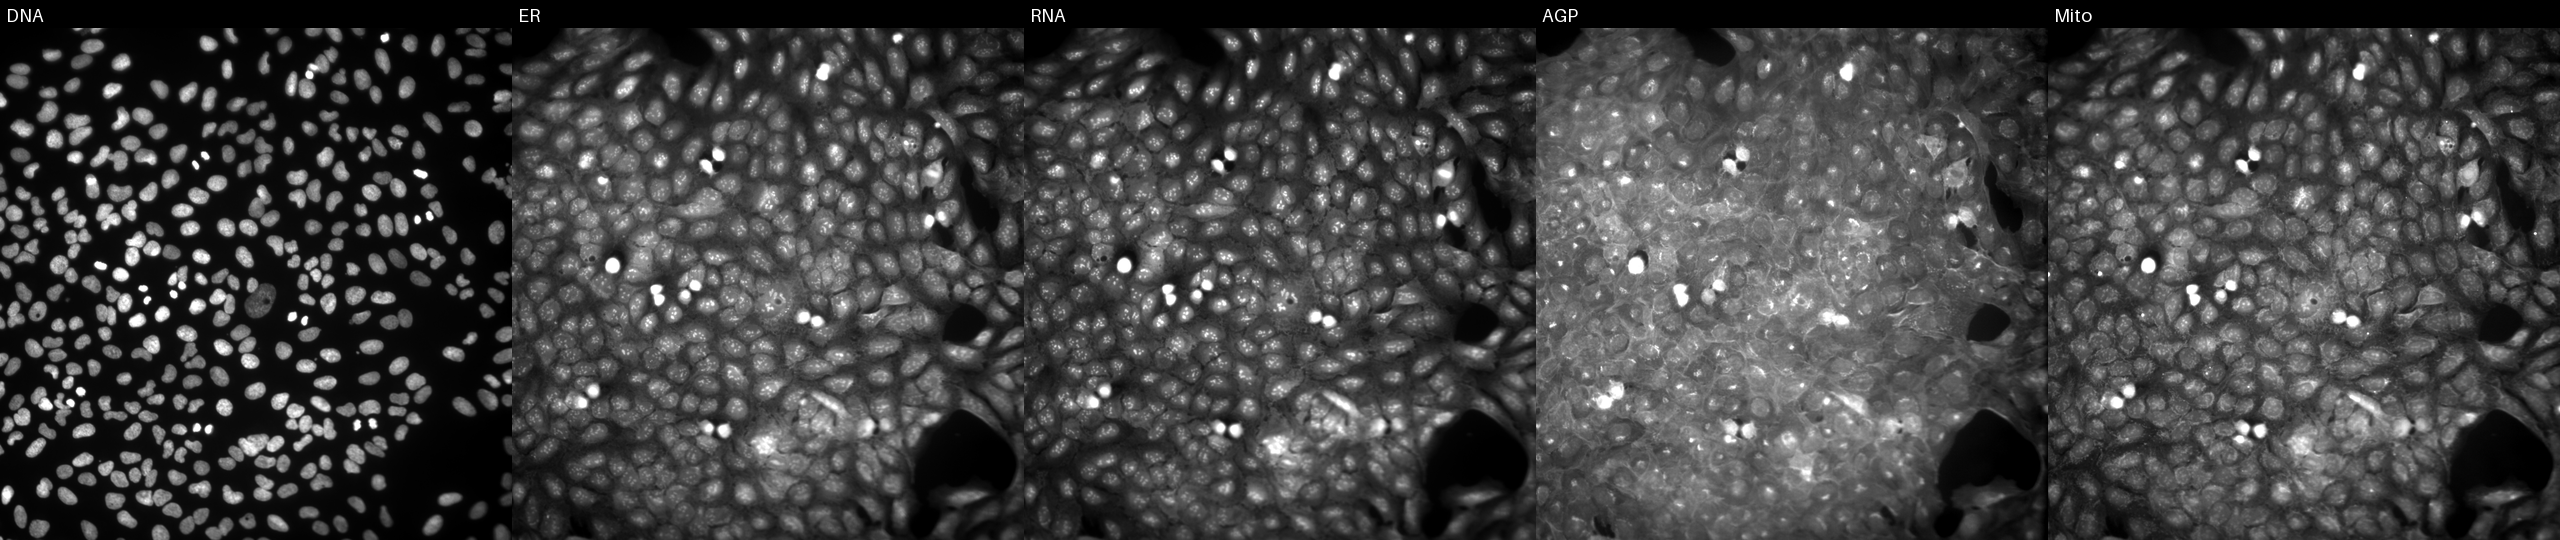
Channels (left→right): Hoechst 33342, concanavalin A, SYTO 14, phalloidin and WGA, MitoTracker. U2OS osteosarcoma cells exposed to a small-molecule compound (InChIKey KZOADQRVVFSXQY-UHFFFAOYSA-N) [SMILES: CCCN(CC#CC(O)(c1ccccc1)c1cccnc1)CCC] (JUMP id JCP2022_047990). Cell Painting assay, JUMP-CP dataset. Source 9, plate GR00003382, well AC38.